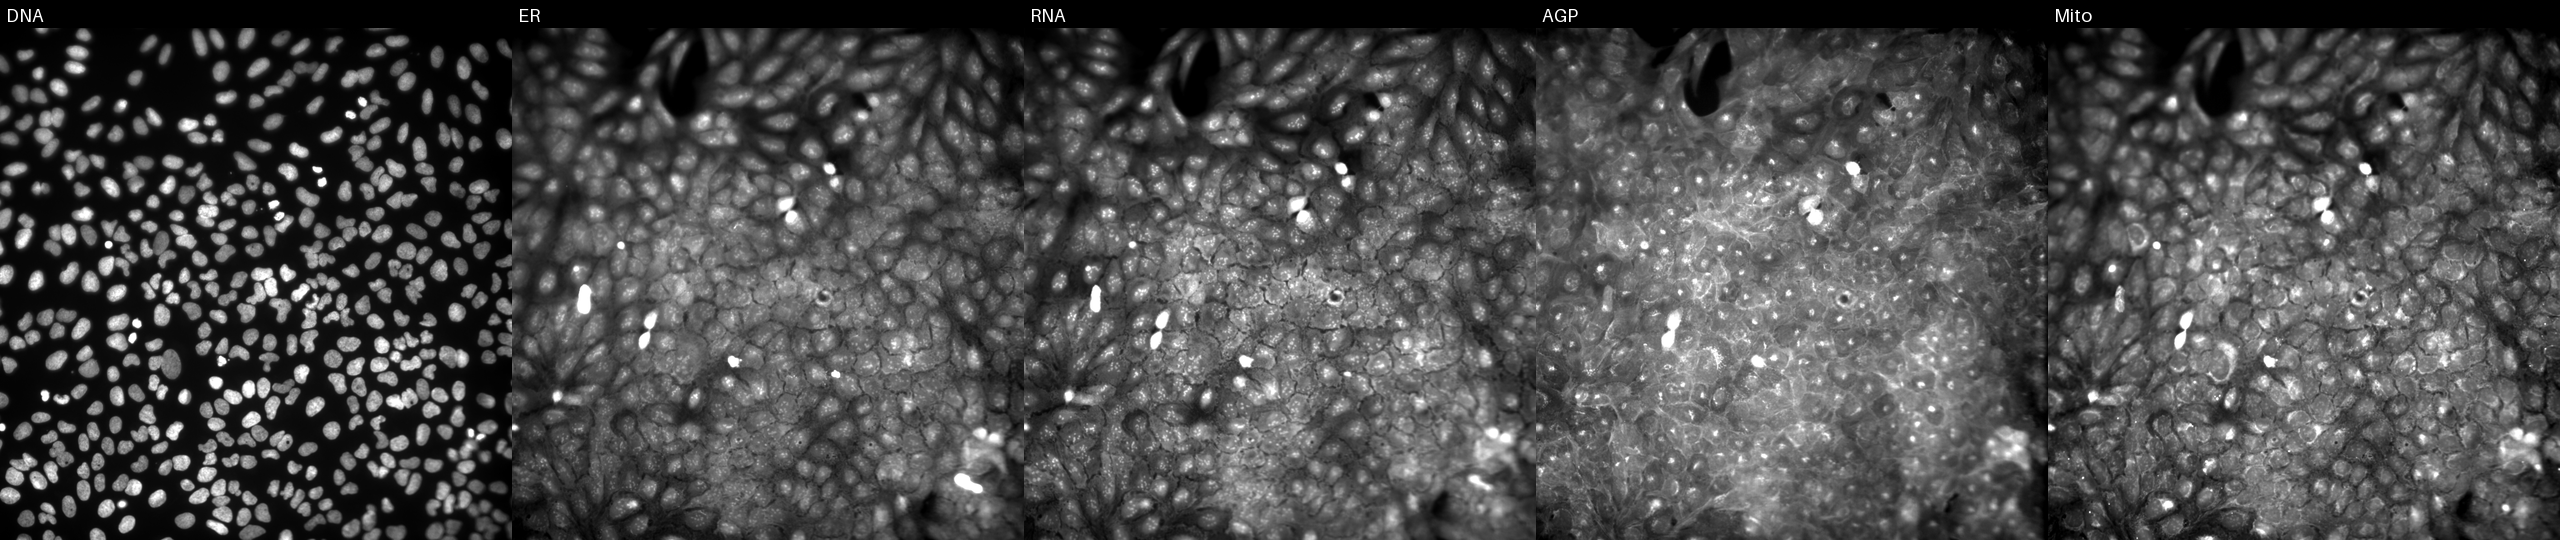
High-content fluorescence microscopy (Cell Painting). Cell line: U2OS. Perturbation: perturbed with a small-molecule compound (InChIKey LBDVFICHPJWDIZ-UHFFFAOYSA-N) (JUMP id JCP2022_048294). Channels (left→right): DNA (nuclei); ER (endoplasmic reticulum); RNA (nucleoli and cytoplasmic RNA); AGP (actin cytoskeleton, Golgi, and plasma membrane); Mito (mitochondria). Source 9, plate GR00003382, well AD41.